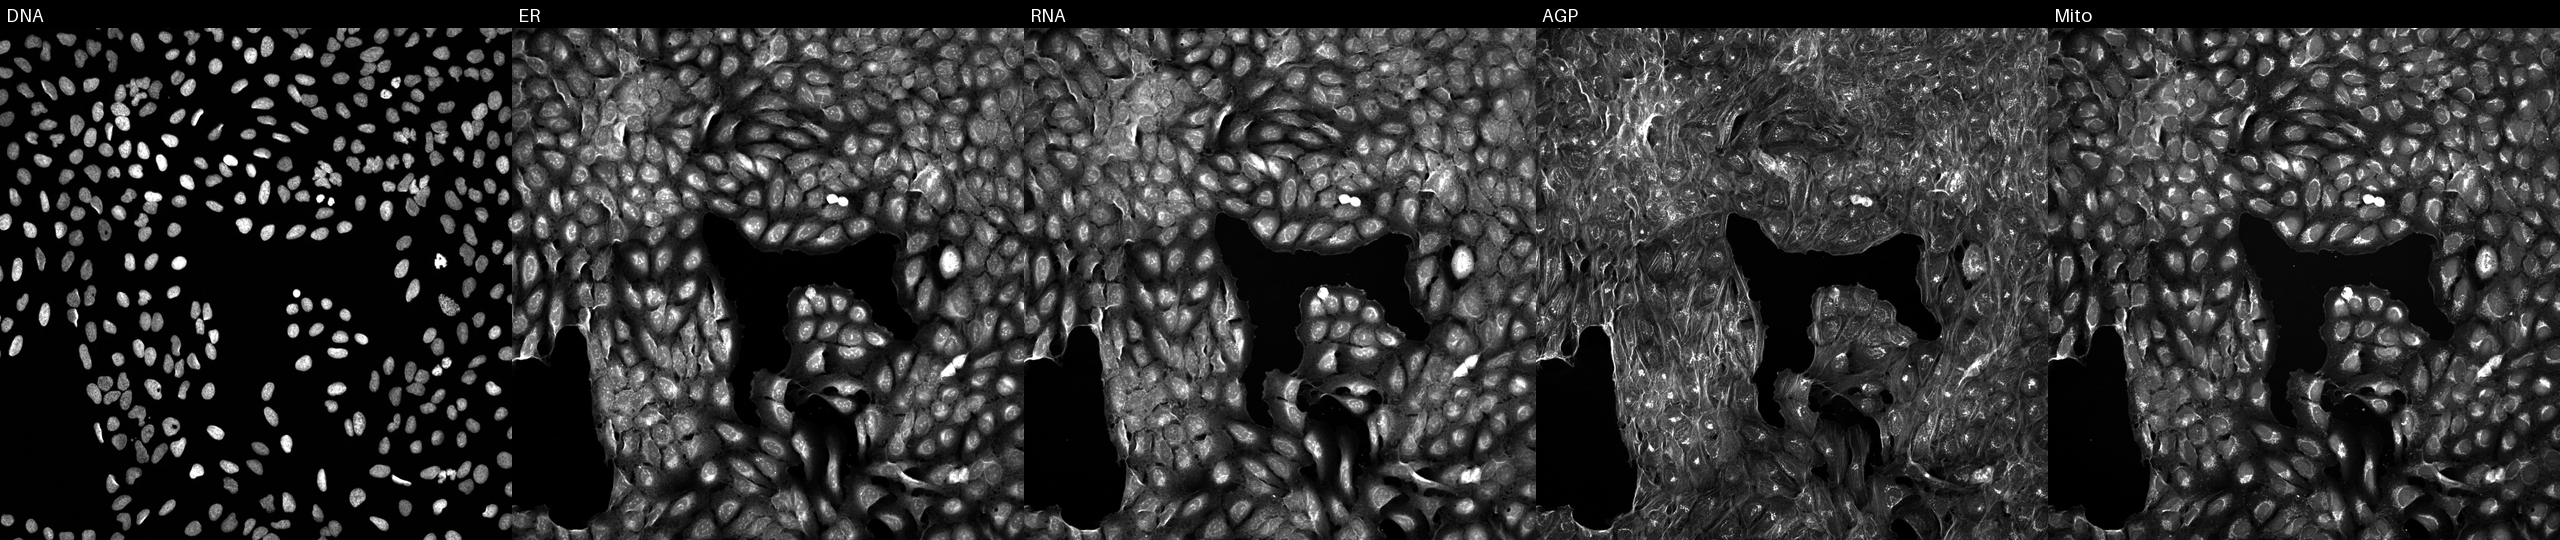
High-content fluorescence microscopy (Cell Painting). Cell line: U2OS. Perturbation: perturbed with a small-molecule compound (InChIKey VDOJNRNSJBJPLJ-UHFFFAOYSA-N) (JUMP id JCP2022_093274). The five panels, left to right, show Hoechst 33342, concanavalin A, SYTO 14, phalloidin and WGA, MitoTracker.